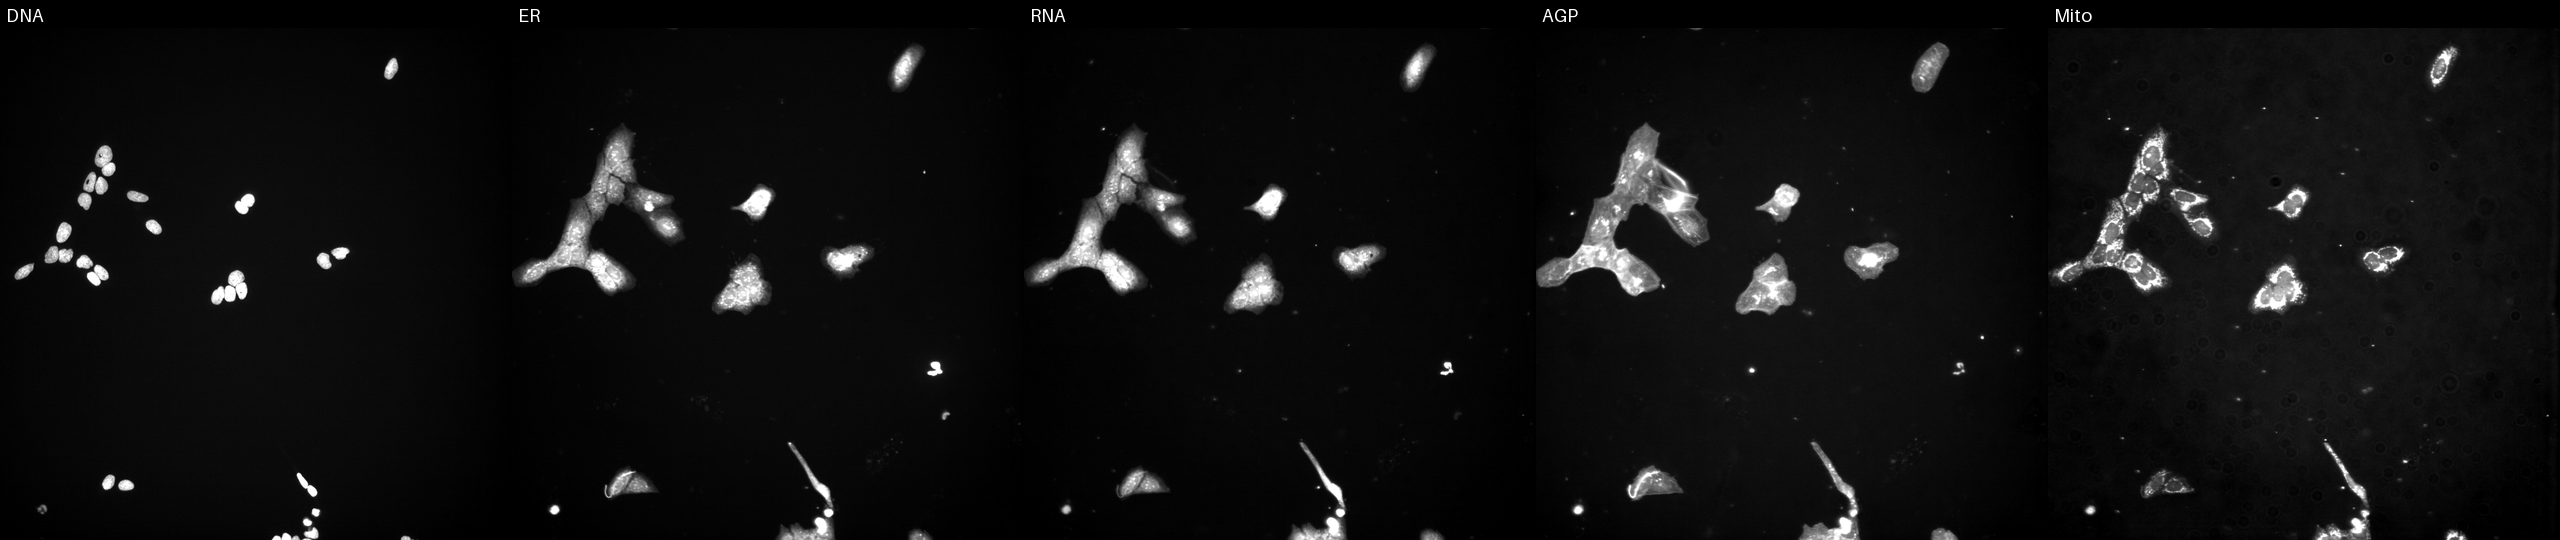
Panels show, left to right, Hoechst 33342, concanavalin A, SYTO 14, phalloidin and WGA, MitoTracker. U2OS osteosarcoma cells exposed to a small-molecule compound (InChIKey NVRXTLZYXZNATH-UHFFFAOYSA-N) (JUMP id JCP2022_061654). Cell Painting assay, JUMP-CP dataset.